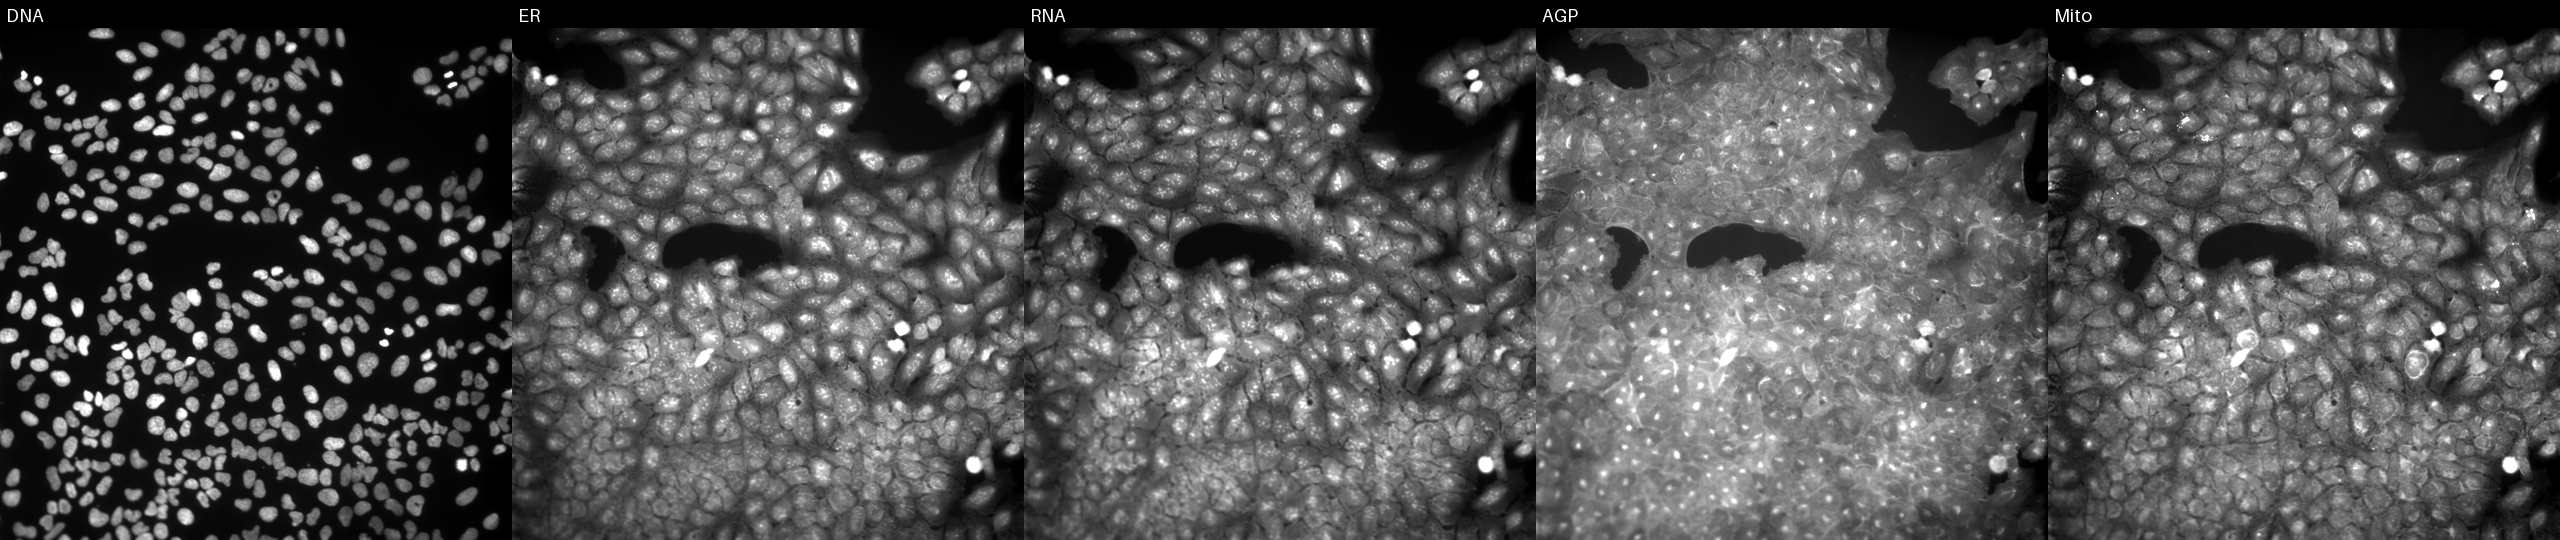
U2OS cells, Cell Painting assay, exposed to a small-molecule compound (InChIKey NHIJVYDDVYIZMT-UHFFFAOYSA-N). The five panels, left to right, show Hoechst 33342, concanavalin A, SYTO 14, phalloidin and WGA, MitoTracker. Each panel is percentile-stretched 16-bit fluorescence.